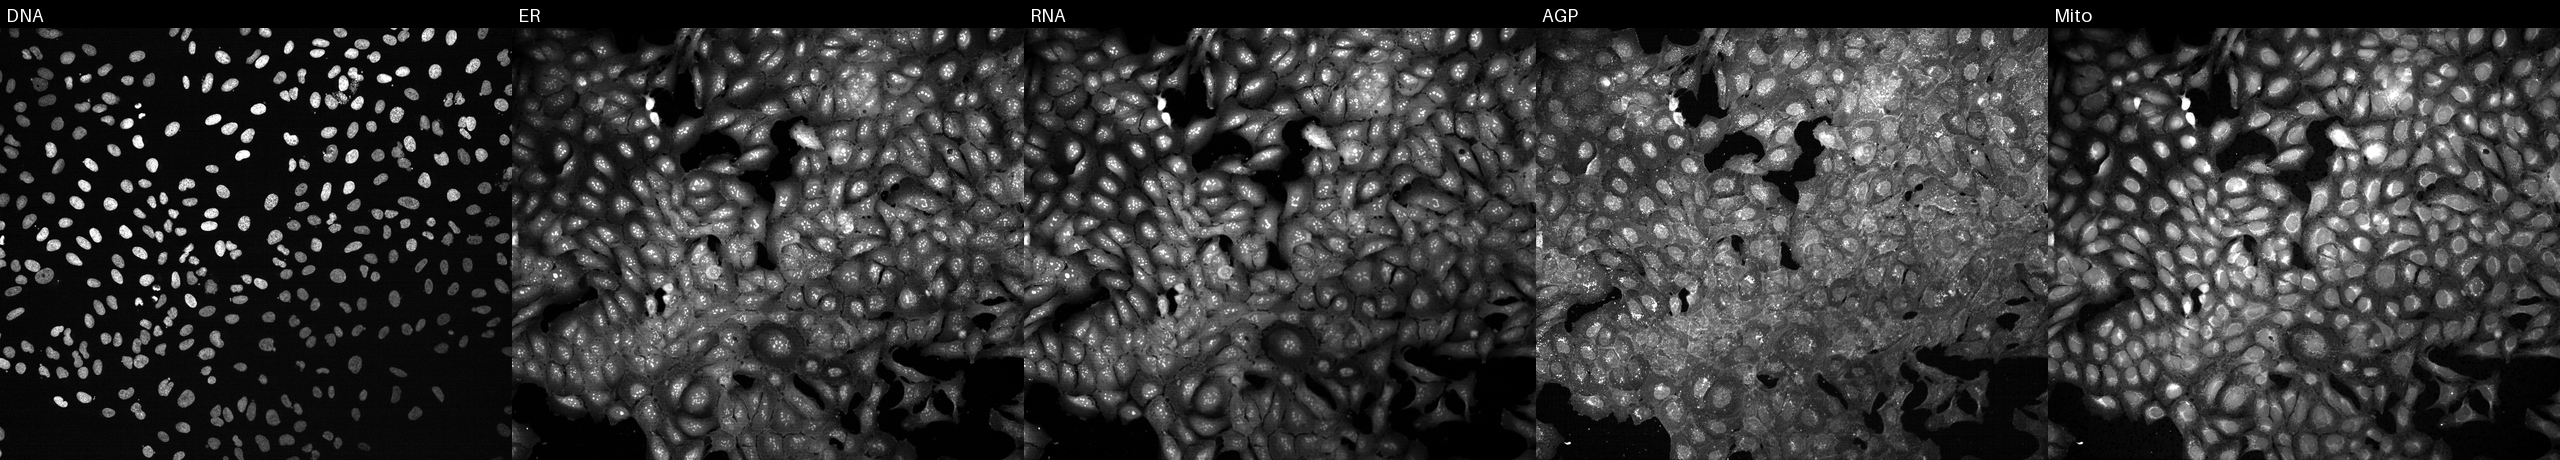
High-content fluorescence microscopy (Cell Painting). Cell line: U2OS. Perturbation: following CRISPR knockout of GANC. From left to right: DNA (nuclei); ER (endoplasmic reticulum); RNA (nucleoli and cytoplasmic RNA); AGP (actin cytoskeleton, Golgi, and plasma membrane); Mito (mitochondria).